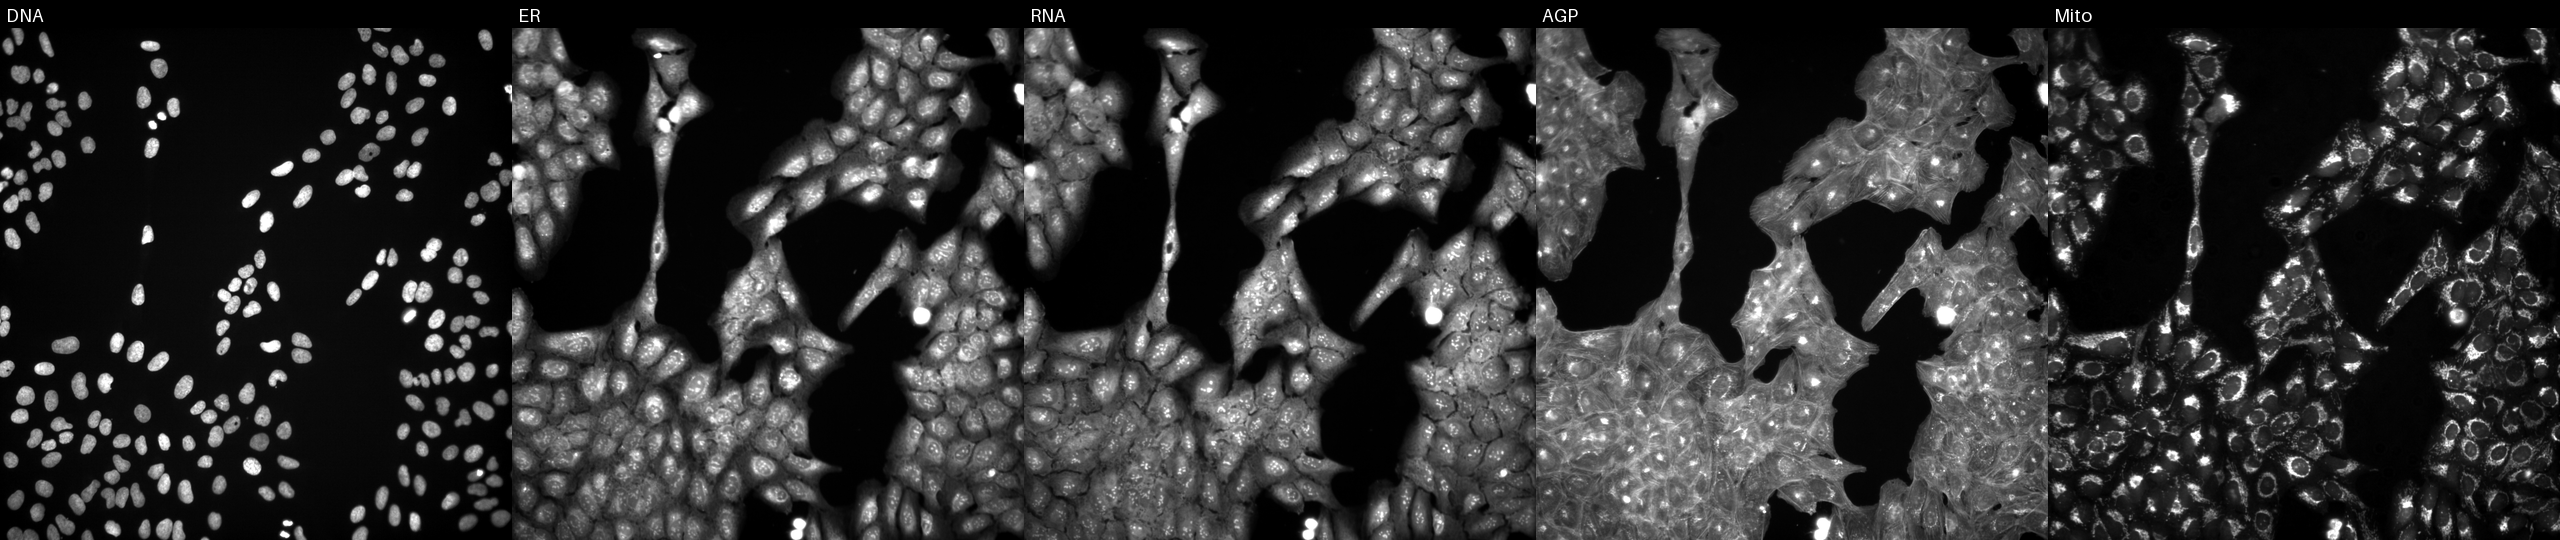
Panels show, left to right, DNA (nuclei); ER (endoplasmic reticulum); RNA (nucleoli and cytoplasmic RNA); AGP (actin cytoskeleton, Golgi, and plasma membrane); Mito (mitochondria). U2OS osteosarcoma cells exposed to DMSO alone as a negative control (JUMP id JCP2022_033924). Cell Painting assay, JUMP-CP dataset. Source 3, plate JCPQC051, well E05.